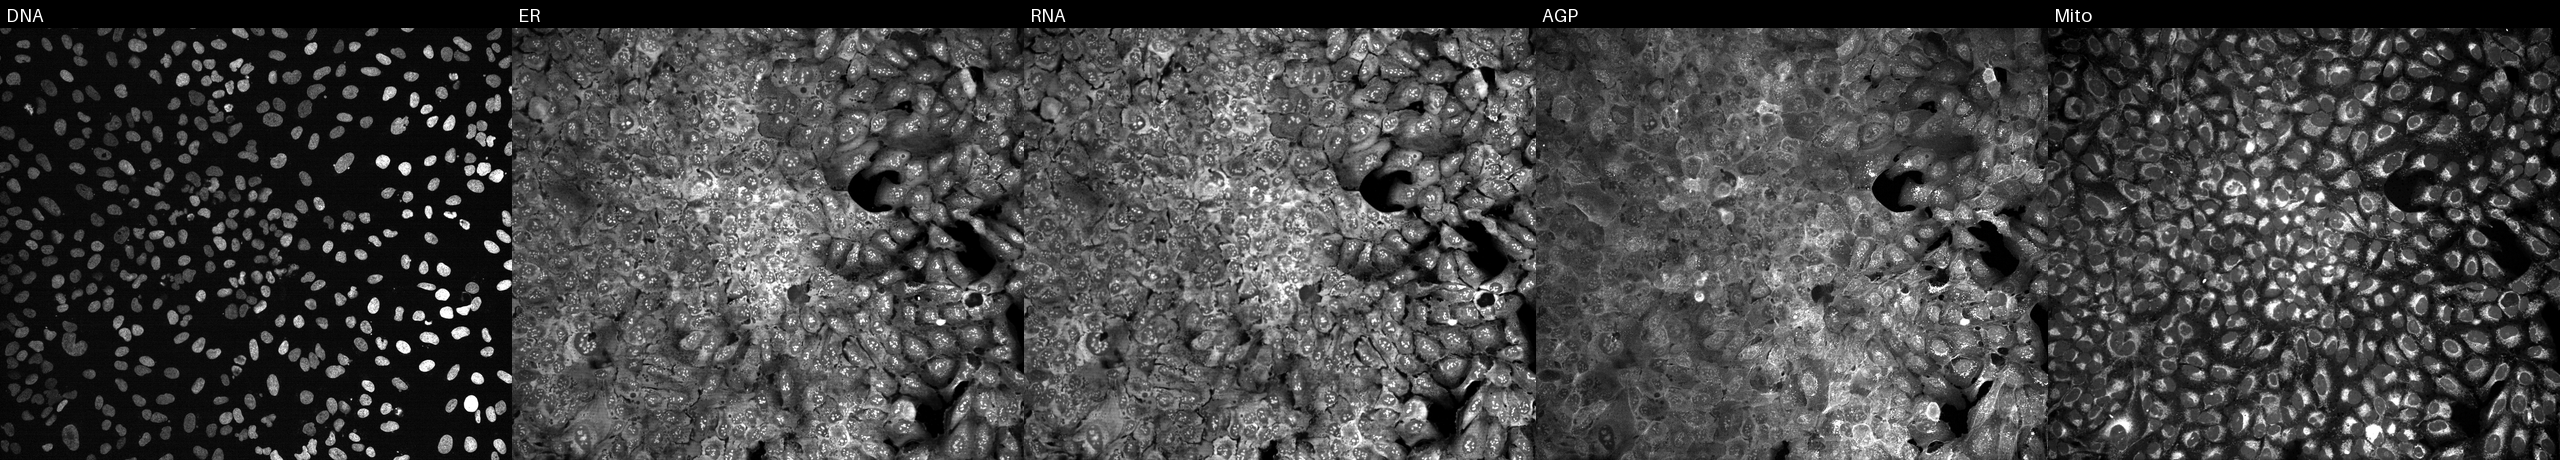
U2OS cells, Cell Painting assay, with NDUFB4 knocked out by CRISPR (JUMP id JCP2022_804486). Channels (left→right): Hoechst 33342, concanavalin A, SYTO 14, phalloidin and WGA, MitoTracker. Each panel is percentile-stretched 16-bit fluorescence.